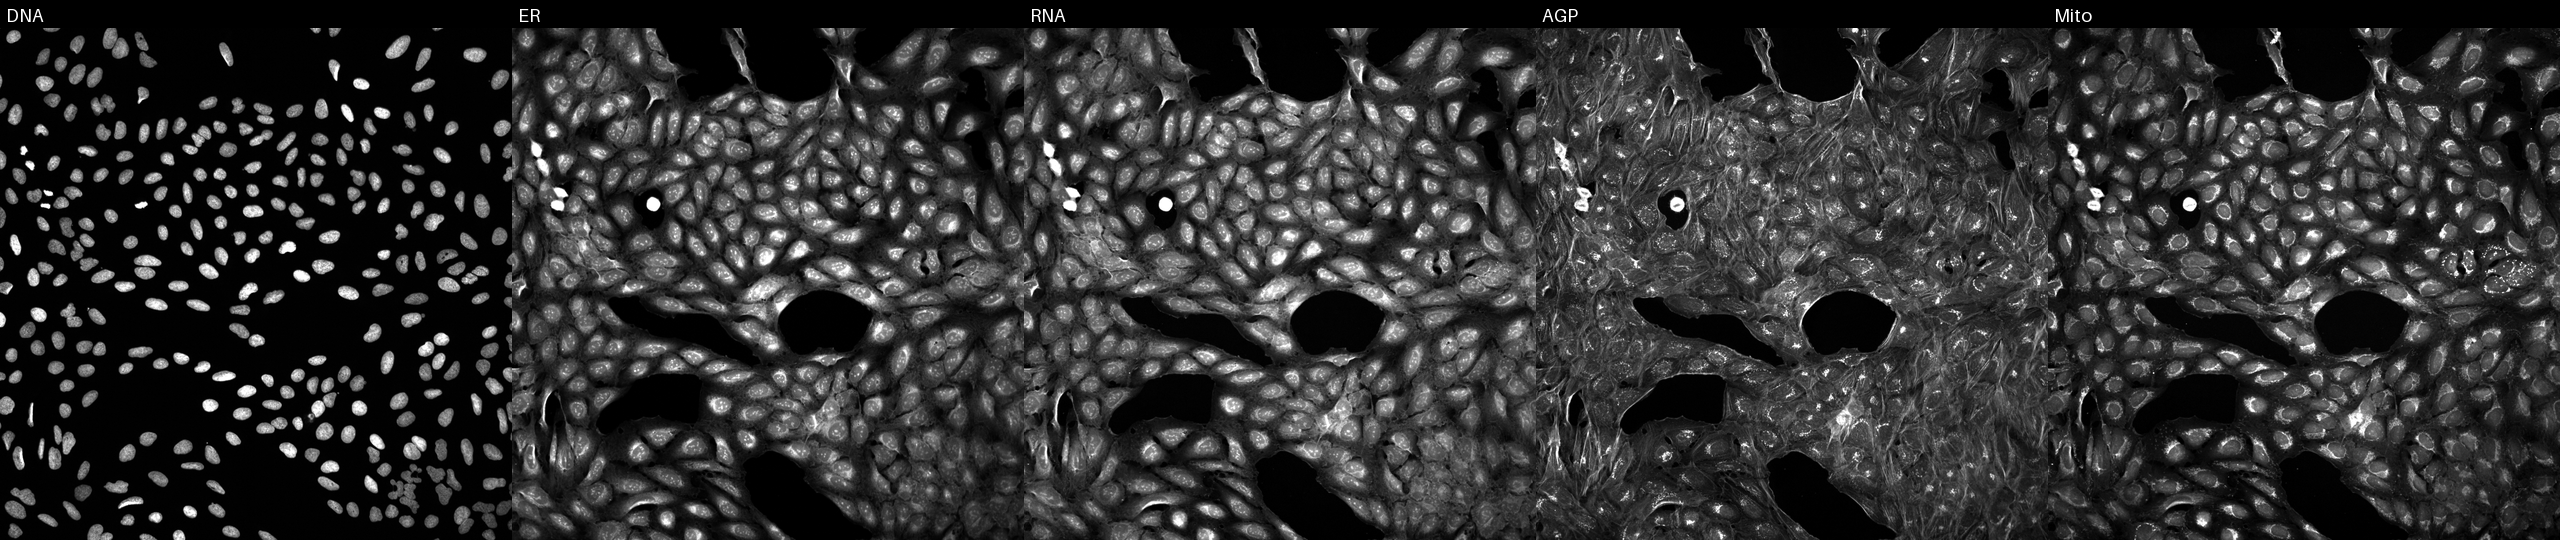
JUMP Cell Painting — COMPOUND plate. U2OS cells exposed to a small-molecule compound (JUMP id JCP2022_075862). Channels (left→right): DNA, ER, RNA, AGP, and Mito.